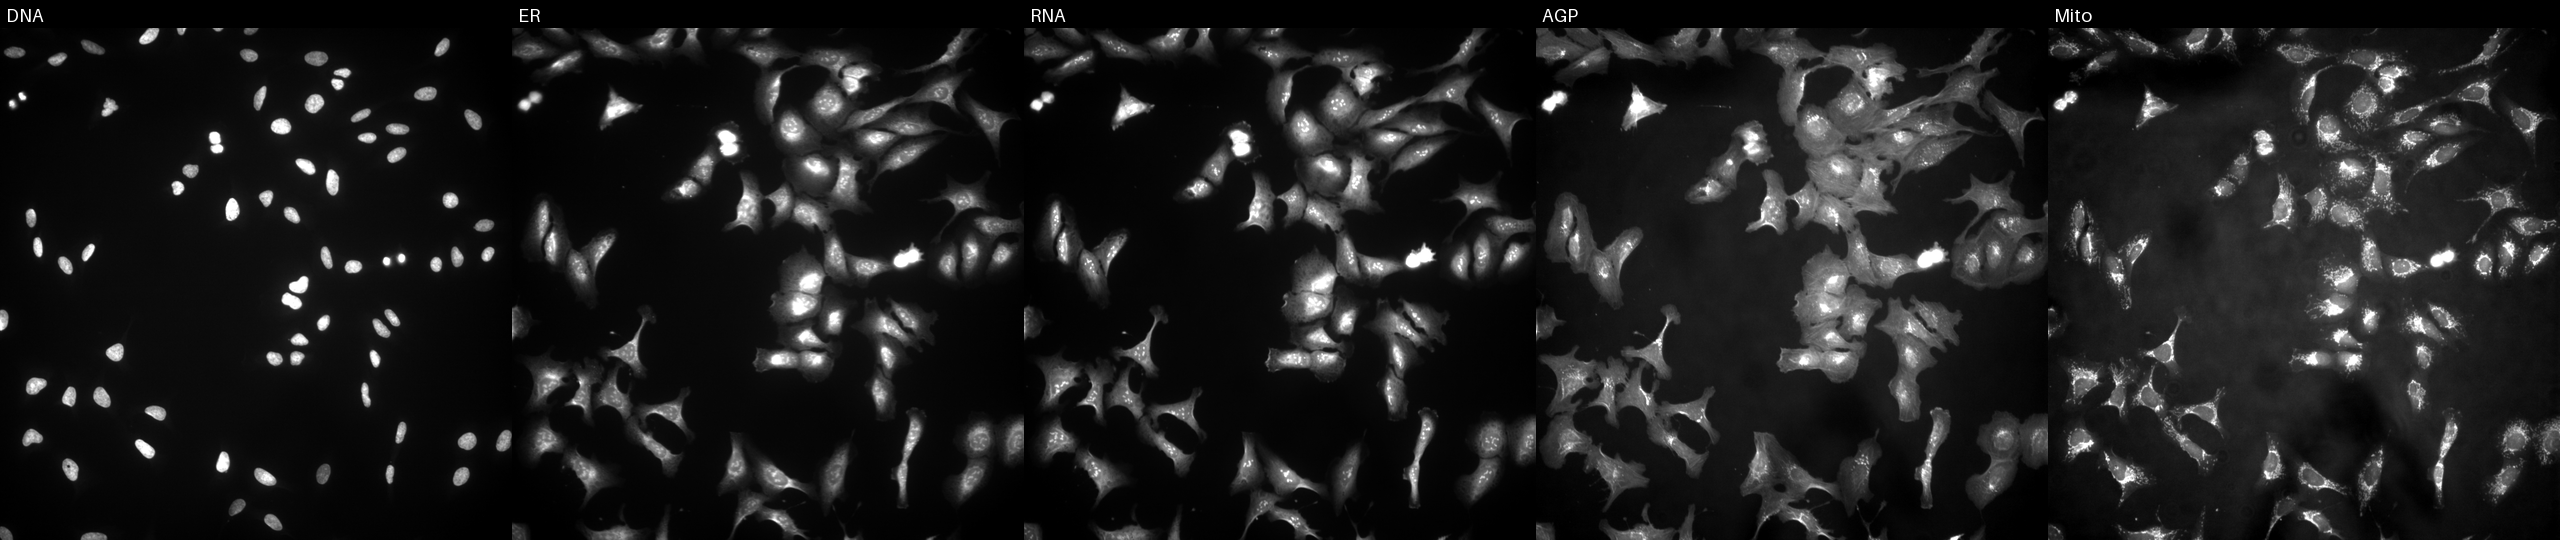
Five-channel Cell Painting image of U2OS cells with GALNT17 overexpressed (ORF). Panels show, left to right, DNA (nuclei); ER (endoplasmic reticulum); RNA (nucleoli and cytoplasmic RNA); AGP (actin cytoskeleton, Golgi, and plasma membrane); Mito (mitochondria). Source 4, plate BR00123506, well M05.